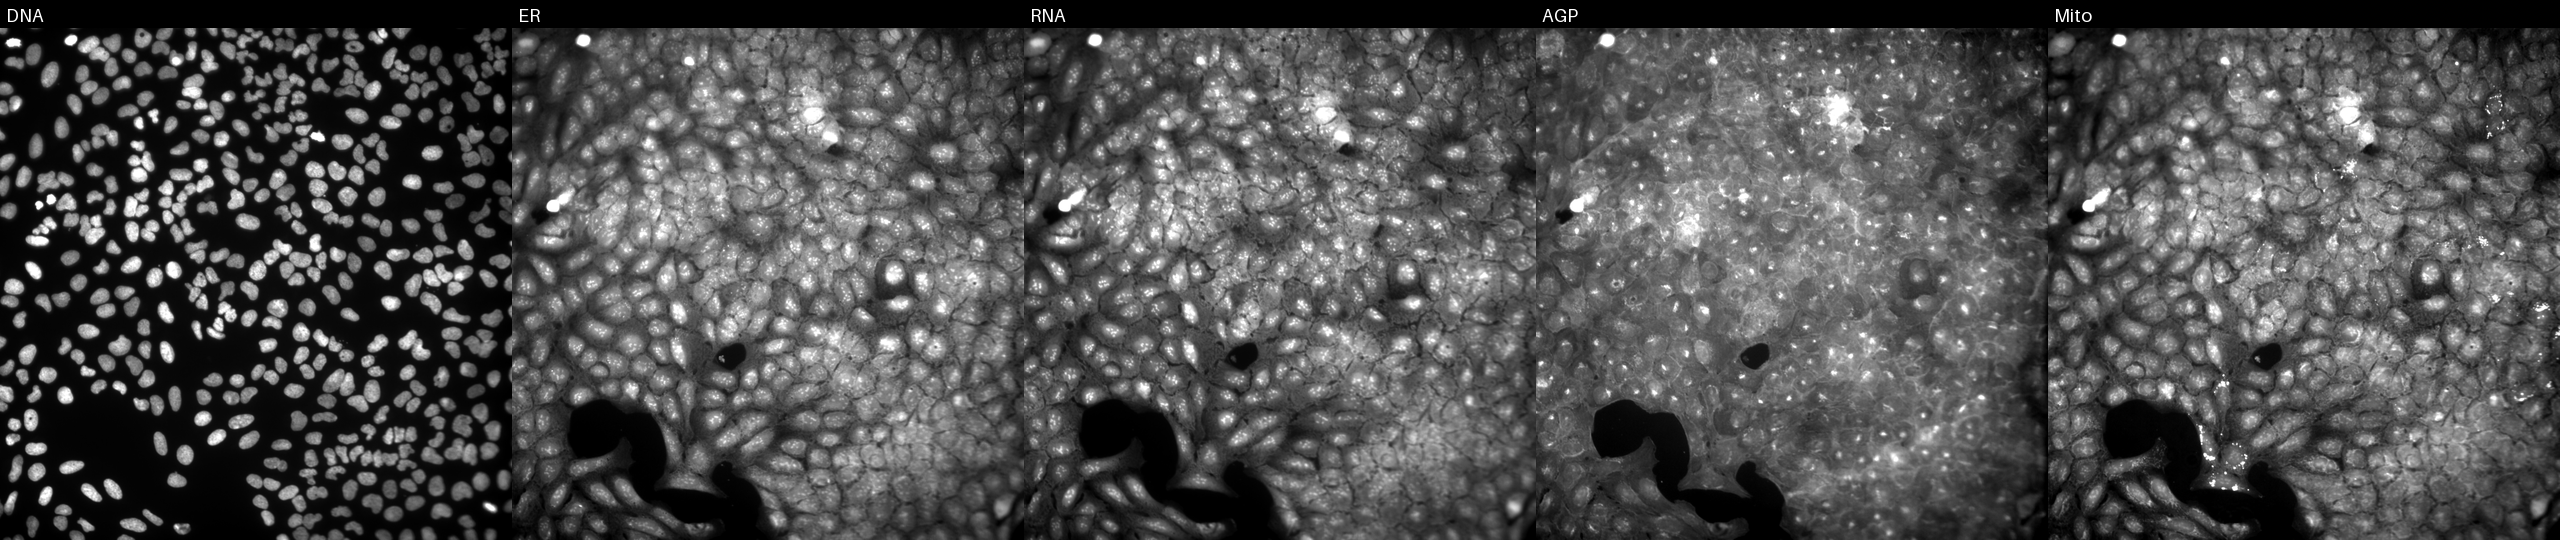
JUMP Cell Painting — COMPOUND plate. U2OS cells treated with a small-molecule compound [SMILES: O=C1c2cccc3cccc(c23)C(=O)N1CC(=O)N1CCc2ccccc21]. Panels show, left to right, DNA, ER, RNA, AGP, and Mito.